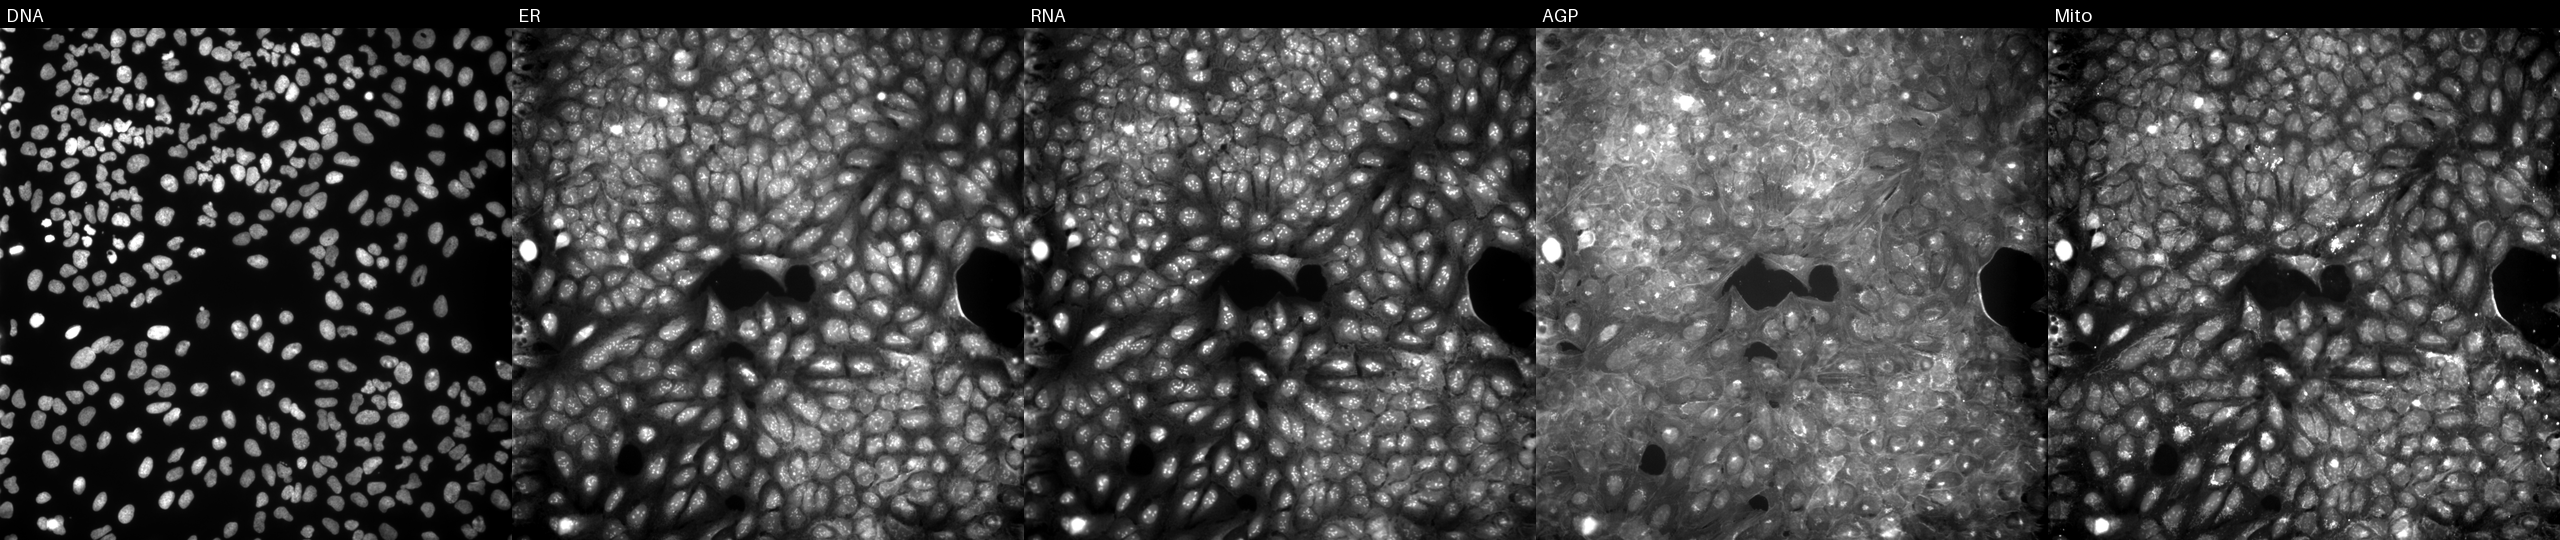
This image strip shows the five Cell Painting channels for a single field of U2OS cells treated with DMSO vehicle only (negative control). Channels (left→right): Hoechst 33342, concanavalin A, SYTO 14, phalloidin and WGA, MitoTracker.